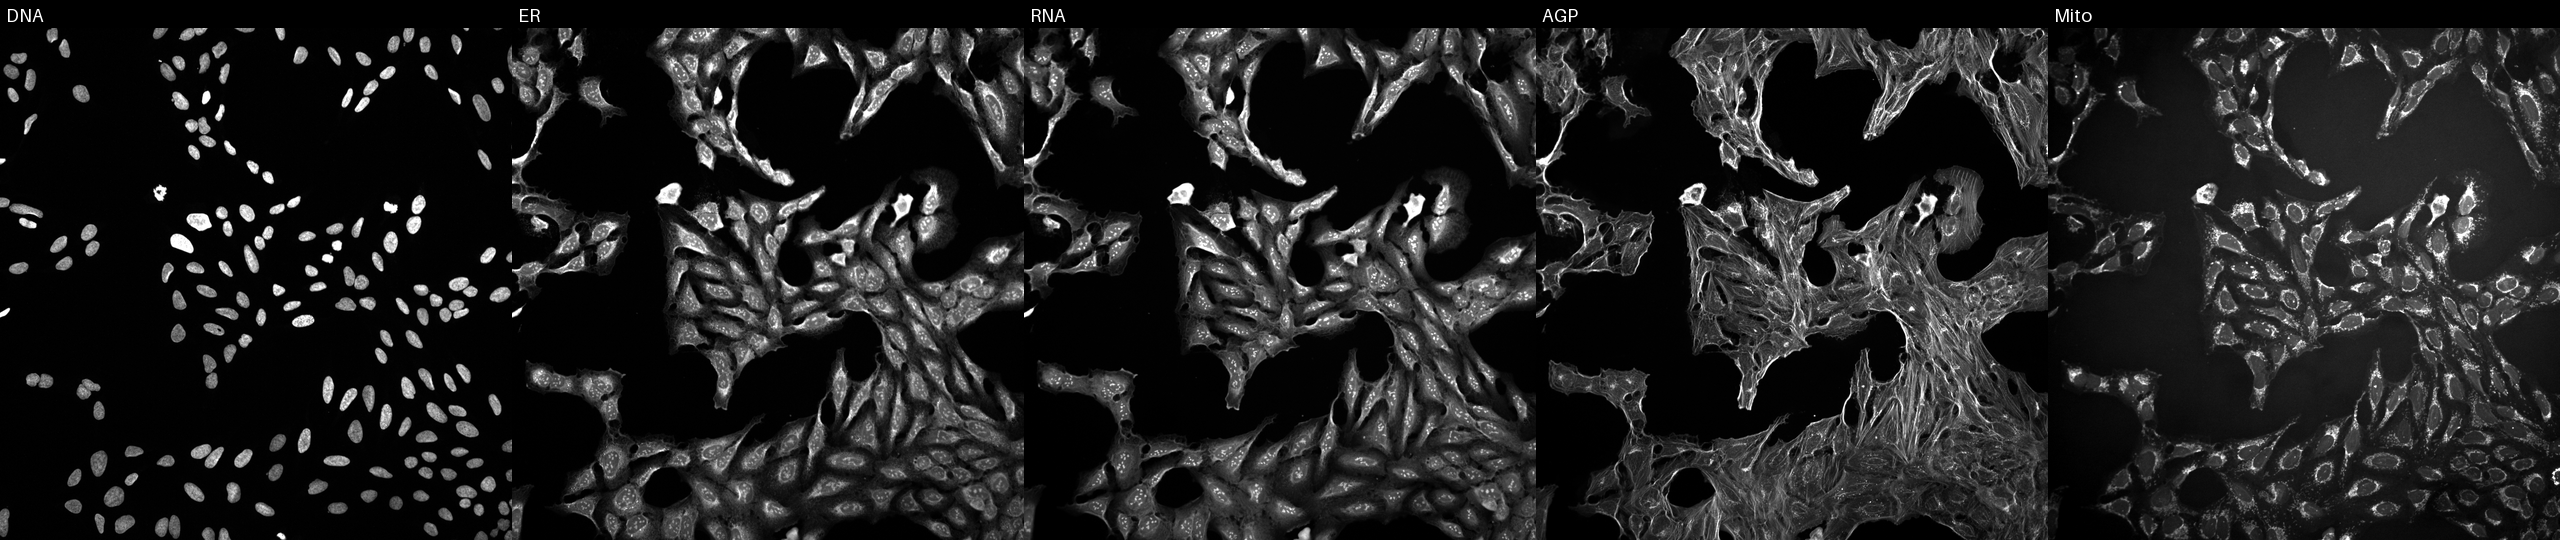
JUMP Cell Painting — TARGET2 plate. U2OS cells treated with dexamethasone (positive-control compound) (JUMP id JCP2022_025848). The five panels, left to right, show DNA (nuclei); ER (endoplasmic reticulum); RNA (nucleoli and cytoplasmic RNA); AGP (actin cytoskeleton, Golgi, and plasma membrane); Mito (mitochondria). Source 10, plate Dest210727-153003, well K02.